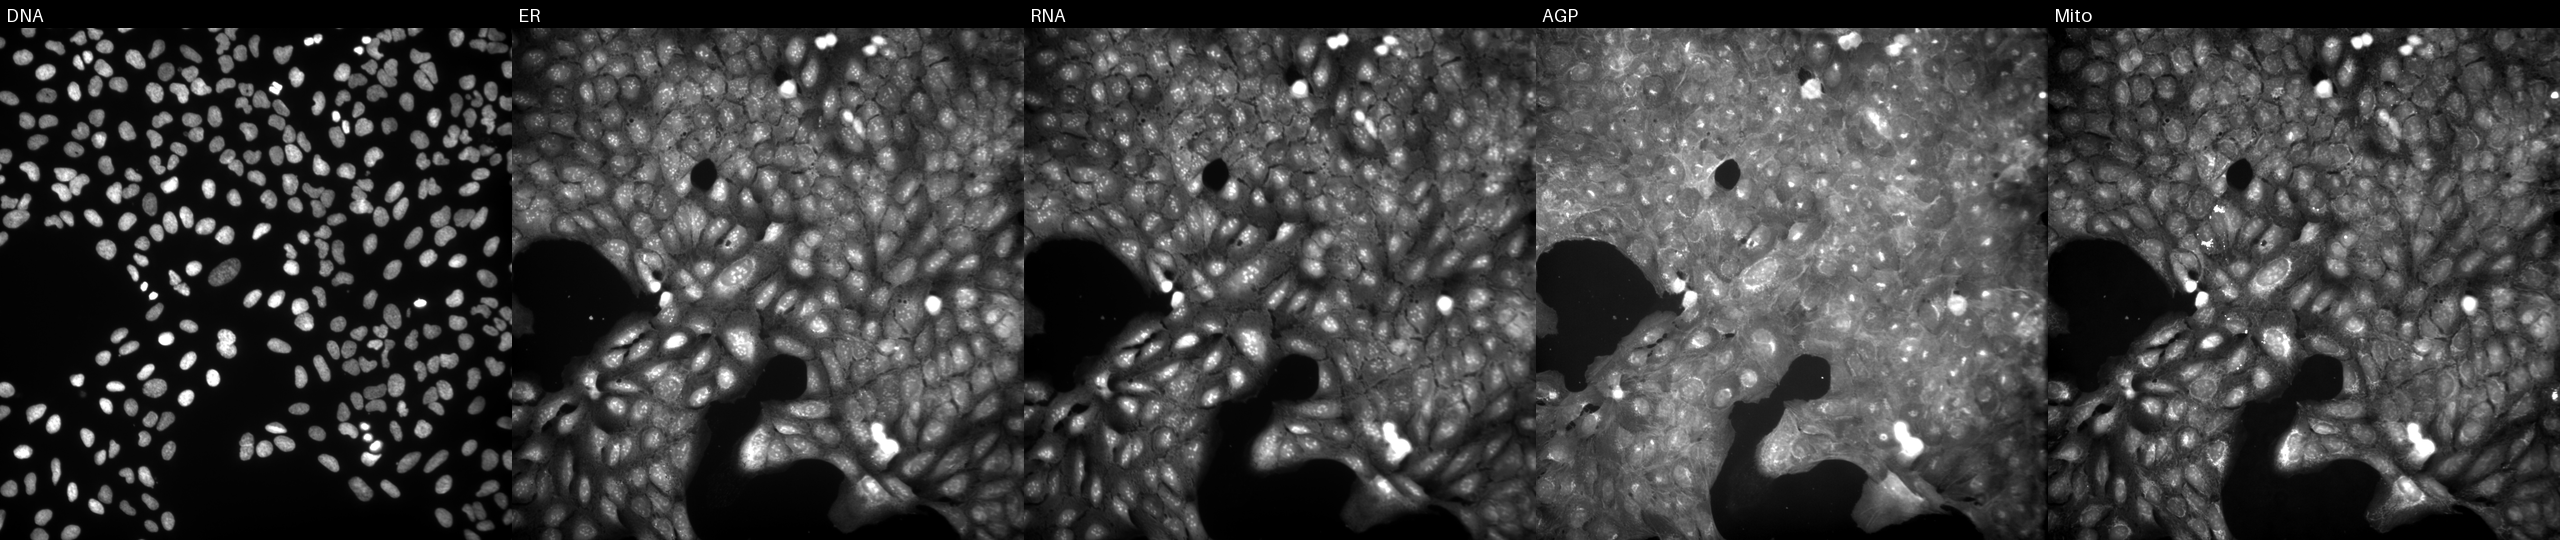
U2OS cells, Cell Painting assay, perturbed with a small-molecule compound (InChIKey WUJAWXNVEYSRPV-UHFFFAOYSA-N) [SMILES: CC(=O)Oc1ccc2cc(NC(=O)c3ccc(C)cc3)c(=O)oc2c1]. From left to right: Hoechst 33342, concanavalin A, SYTO 14, phalloidin and WGA, MitoTracker. Each panel is percentile-stretched 16-bit fluorescence.